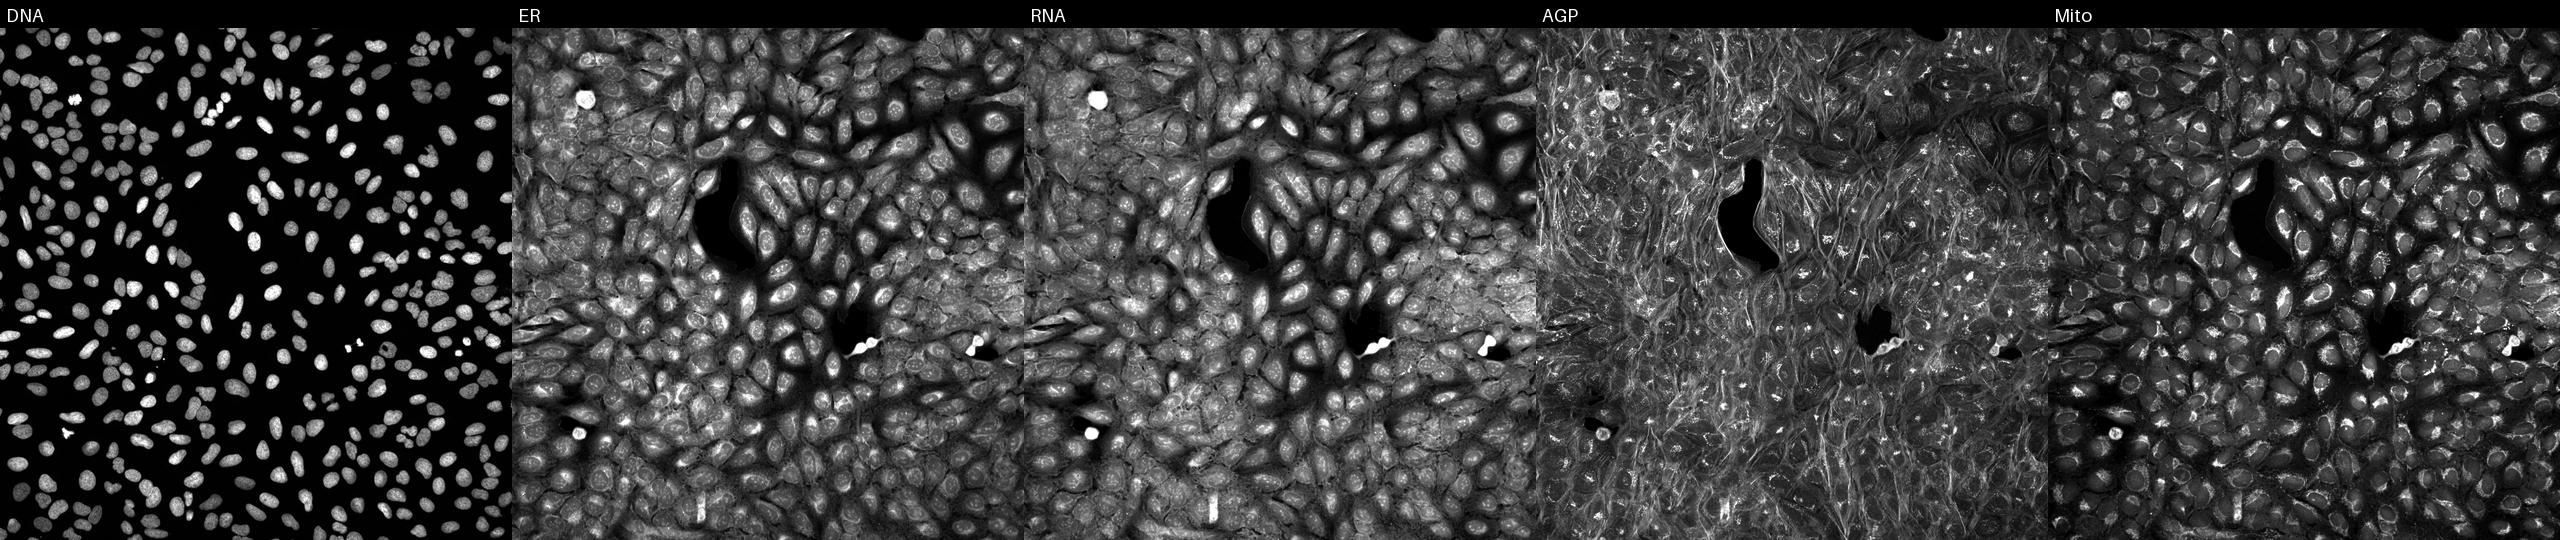
U2OS cells, Cell Painting assay, treated with DMSO vehicle only (negative control) (JUMP id JCP2022_033924). Channels (left→right): DNA (nuclei); ER (endoplasmic reticulum); RNA (nucleoli and cytoplasmic RNA); AGP (actin cytoskeleton, Golgi, and plasma membrane); Mito (mitochondria). Each panel is percentile-stretched 16-bit fluorescence.